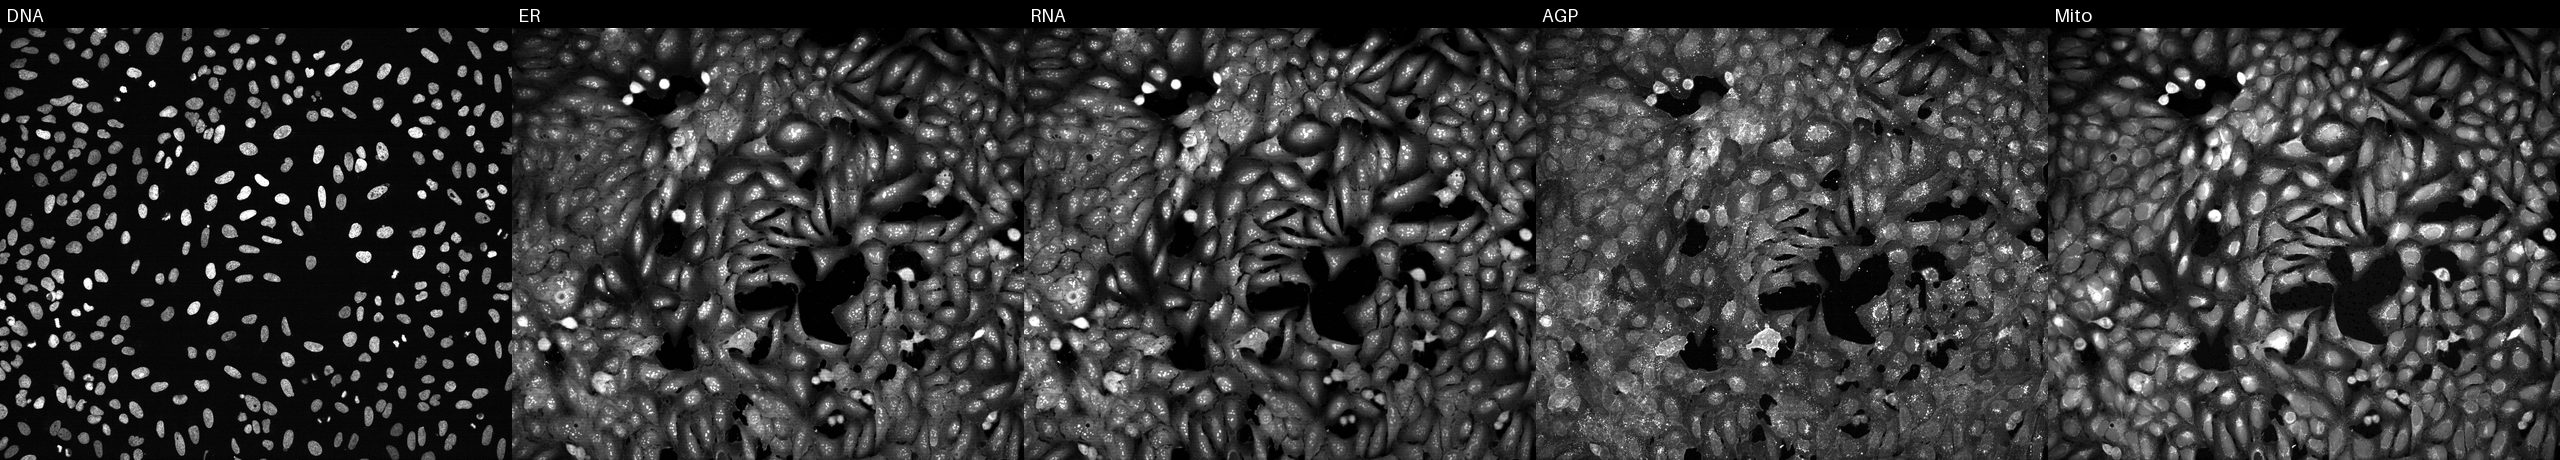
High-content fluorescence microscopy (Cell Painting). Cell line: U2OS. Perturbation: with RHOB knocked out by CRISPR. The five panels, left to right, show DNA (nuclei); ER (endoplasmic reticulum); RNA (nucleoli and cytoplasmic RNA); AGP (actin cytoskeleton, Golgi, and plasma membrane); Mito (mitochondria).